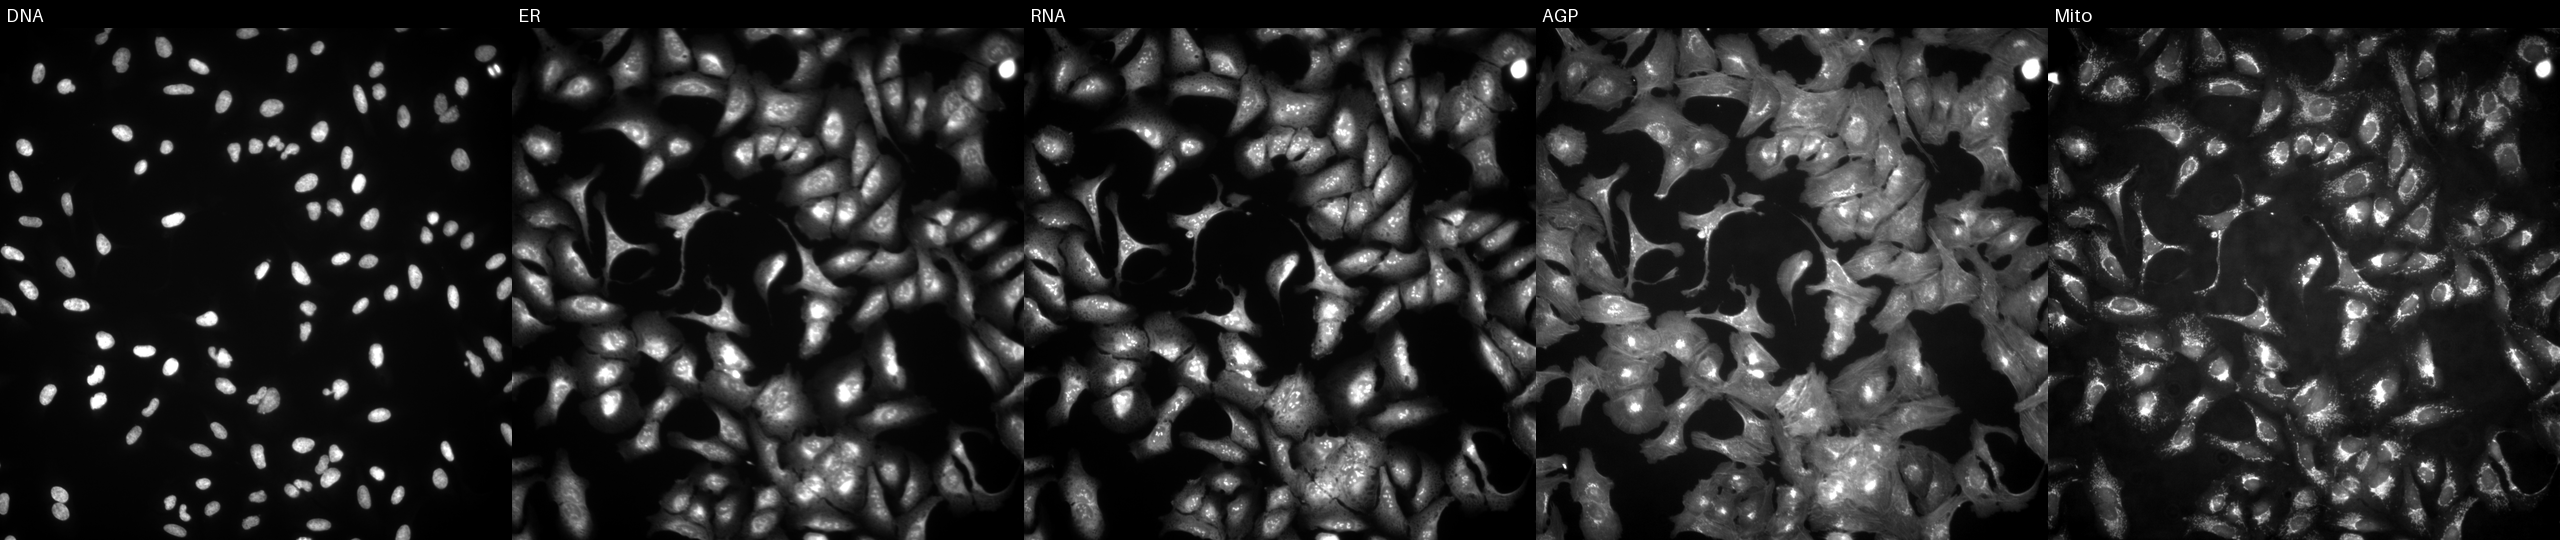
U2OS cells, Cell Painting assay, with ARHGAP5-AS1 overexpressed (ORF) (JUMP id JCP2022_909567). Panels show, left to right, DNA, ER, RNA, AGP, and Mito. Each panel is percentile-stretched 16-bit fluorescence.